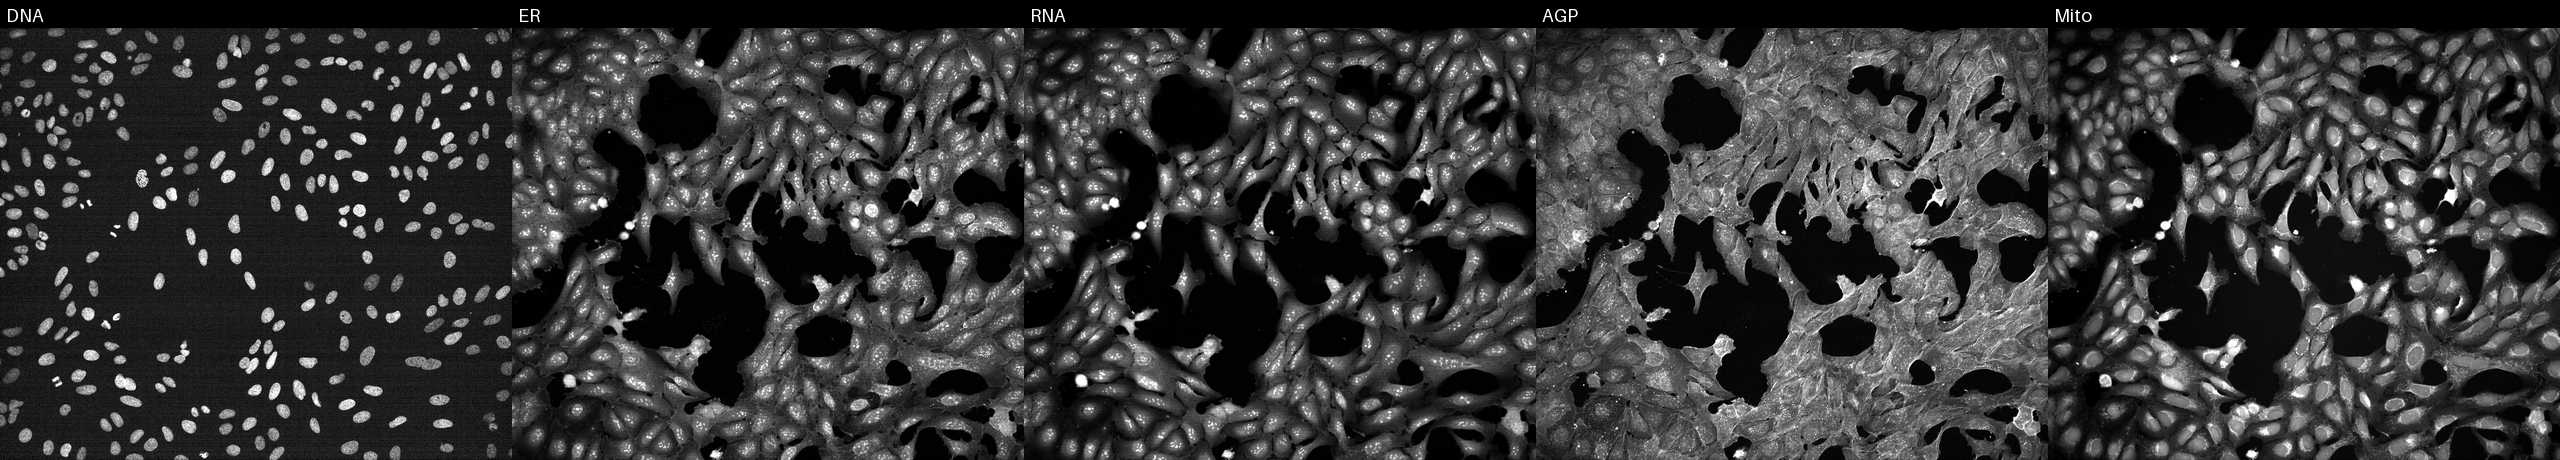
JUMP Cell Painting — TARGET2 plate. U2OS cells treated with a small-molecule compound (InChIKey ZESFDAKNYJQYKO-UHFFFAOYSA-N) [SMILES: N#Cc1ccc(-c2ccc(S(=O)(=O)N=c3cccc(N)[nH]3)cc2)cc1]. Panels show, left to right, DNA (nuclei); ER (endoplasmic reticulum); RNA (nucleoli and cytoplasmic RNA); AGP (actin cytoskeleton, Golgi, and plasma membrane); Mito (mitochondria). Source 7, plate CP1-SC1-25, well P15.